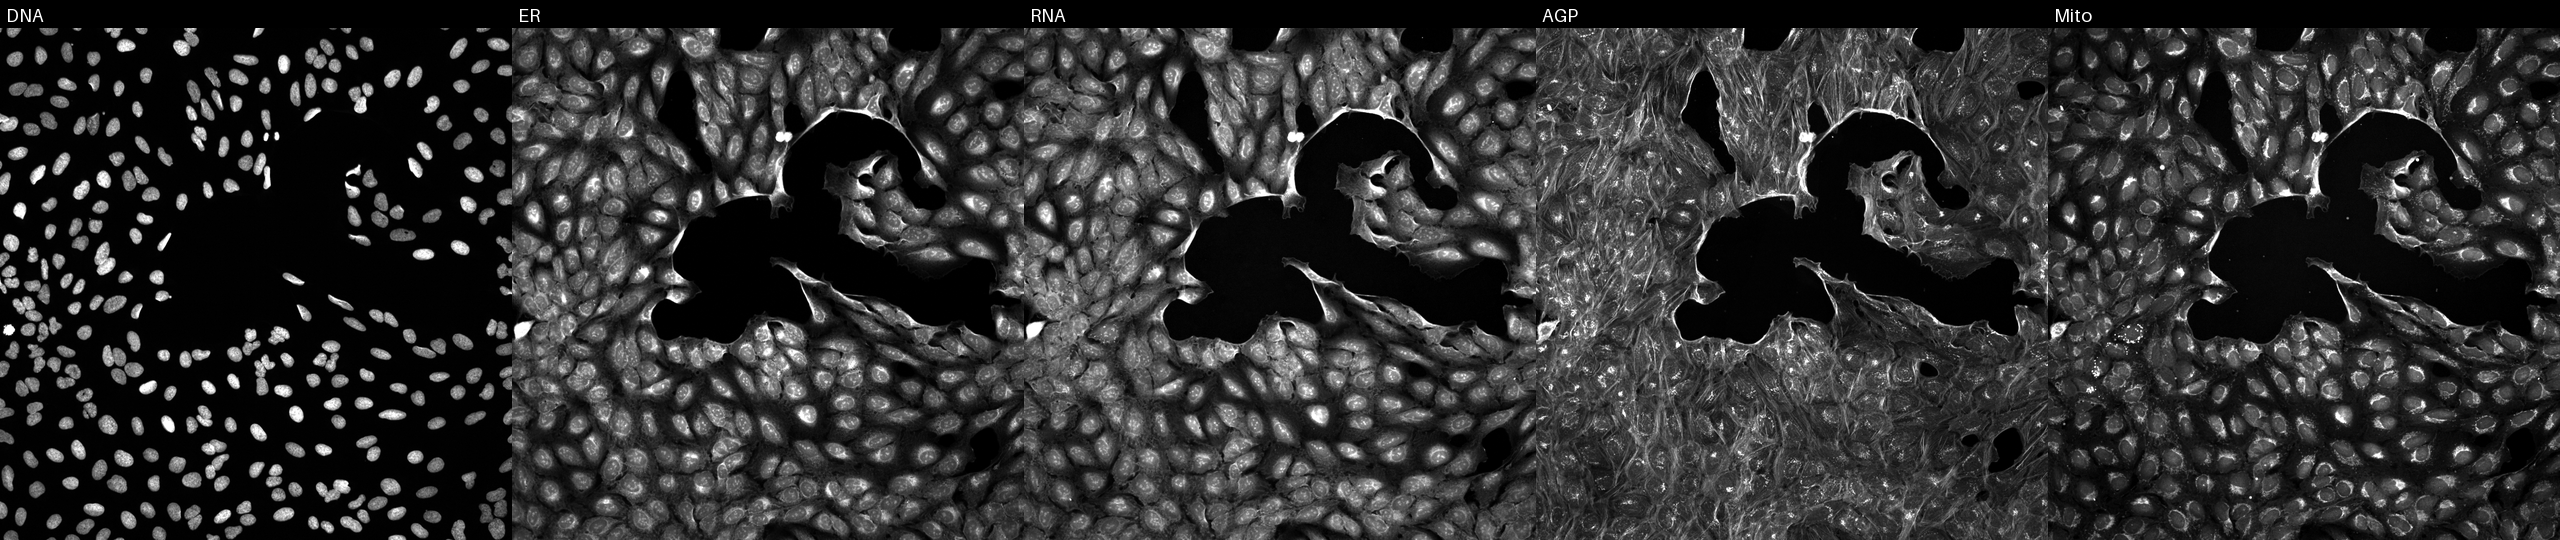
Five-channel Cell Painting image of U2OS cells treated with a small-molecule compound. Panels show, left to right, DNA, ER, RNA, AGP, and Mito.